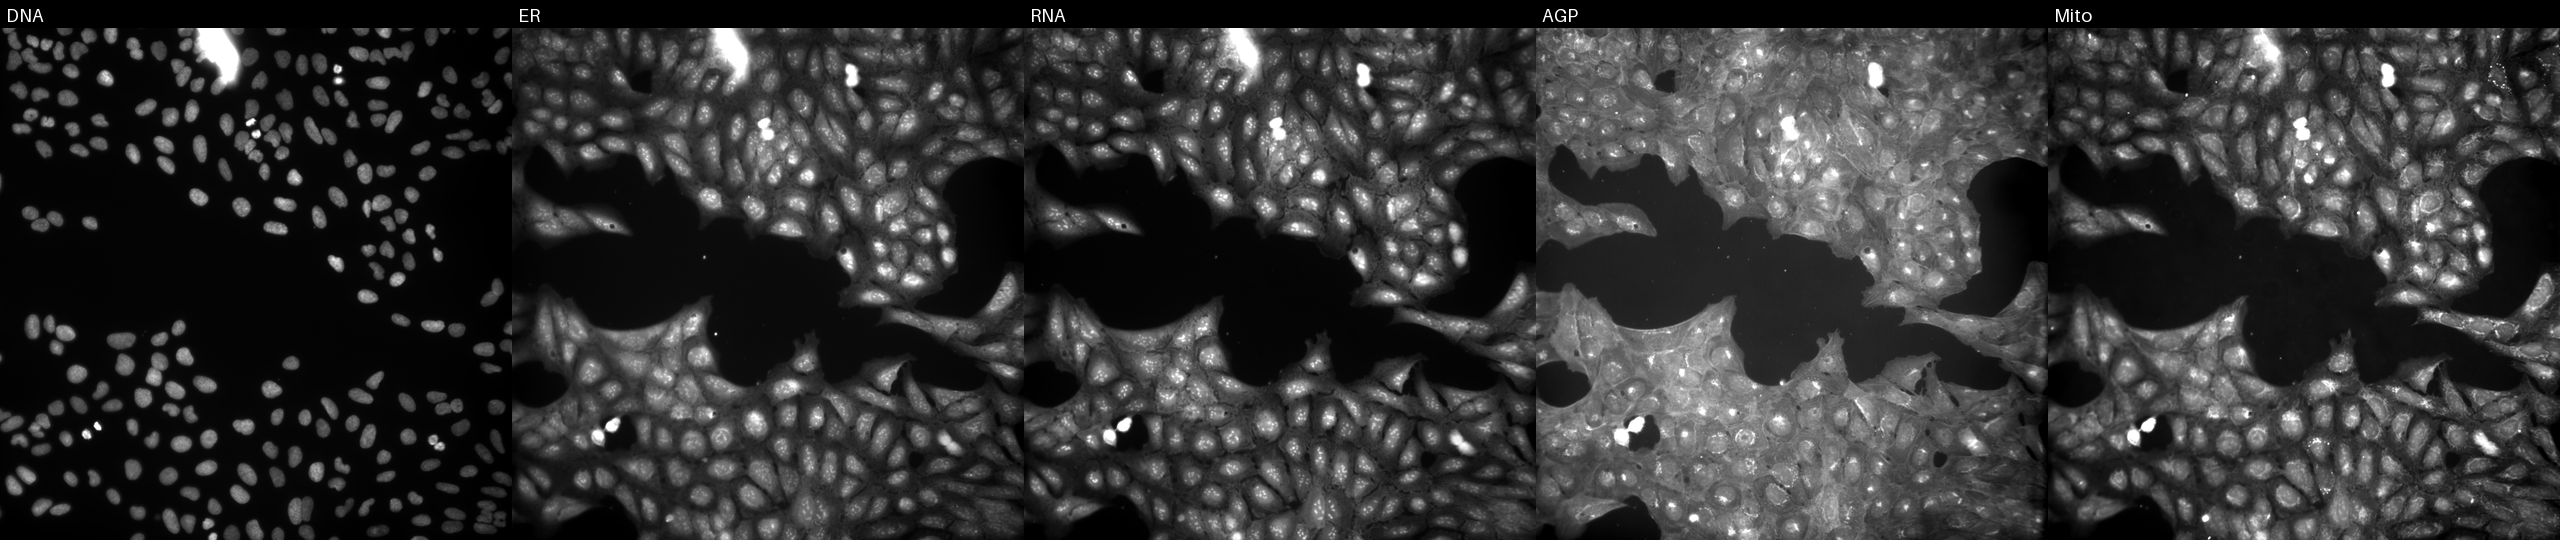
U2OS cells, Cell Painting assay, perturbed with a small-molecule compound (InChIKey FUZMULJCDAKXRP-UHFFFAOYSA-N) [SMILES: Cc1cc(C(=O)NN=C2CCCCC2)c2ccccc2n1] (JUMP id JCP2022_023151). Panels show, left to right, DNA (nuclei); ER (endoplasmic reticulum); RNA (nucleoli and cytoplasmic RNA); AGP (actin cytoskeleton, Golgi, and plasma membrane); Mito (mitochondria). Each panel is percentile-stretched 16-bit fluorescence.